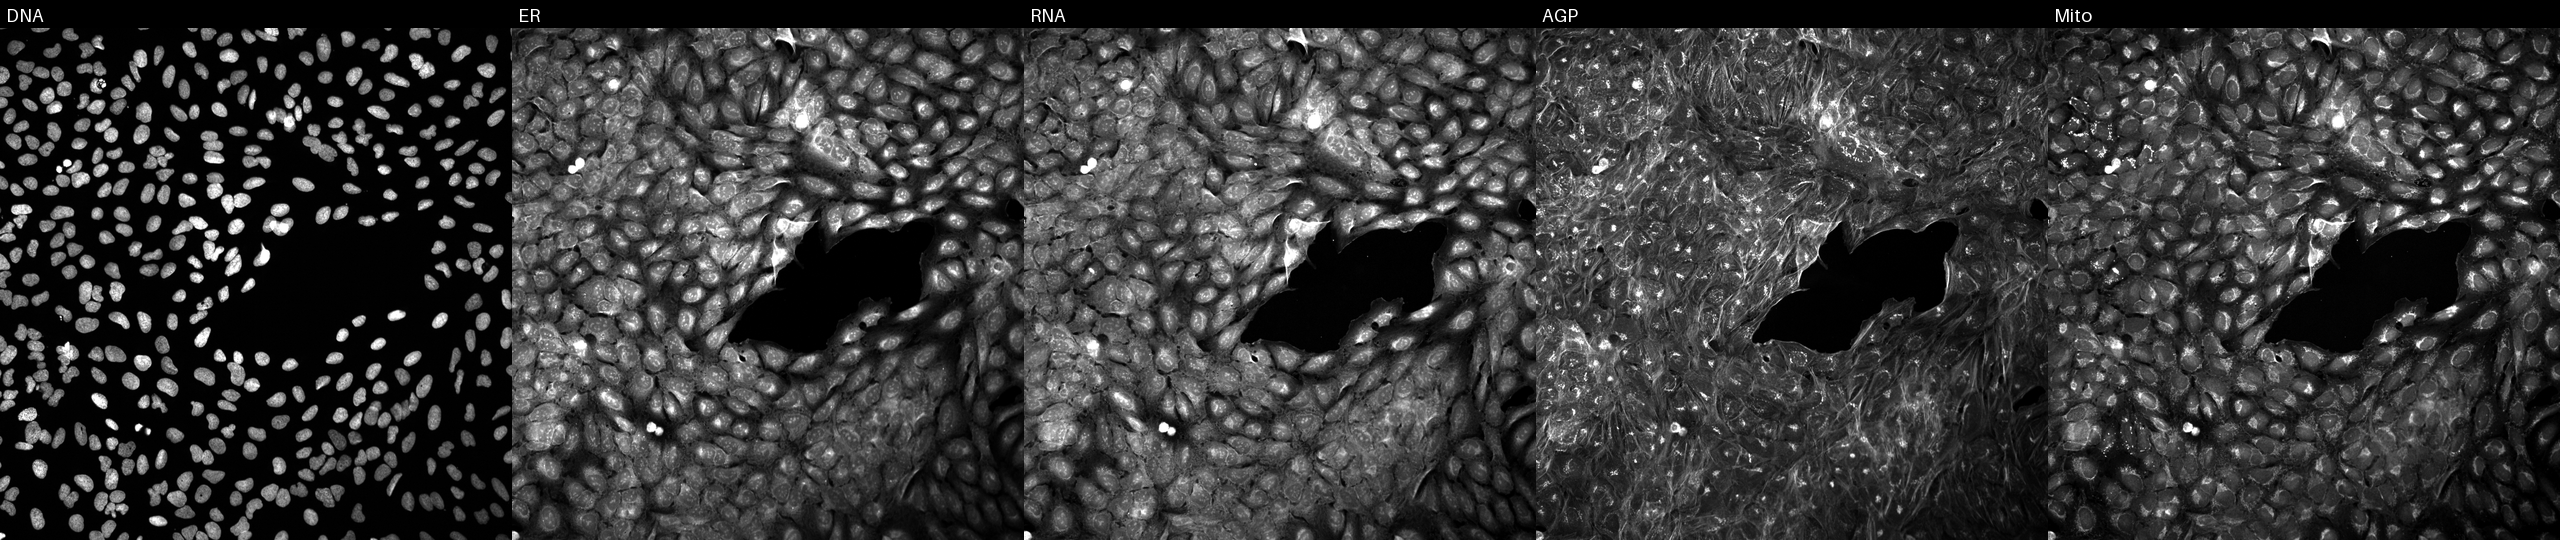
Channels (left→right): DNA, ER, RNA, AGP, and Mito. U2OS osteosarcoma cells exposed to the positive-control compound quinidine. Cell Painting assay, JUMP-CP dataset. Source 5, plate APTJUM105, well K24.